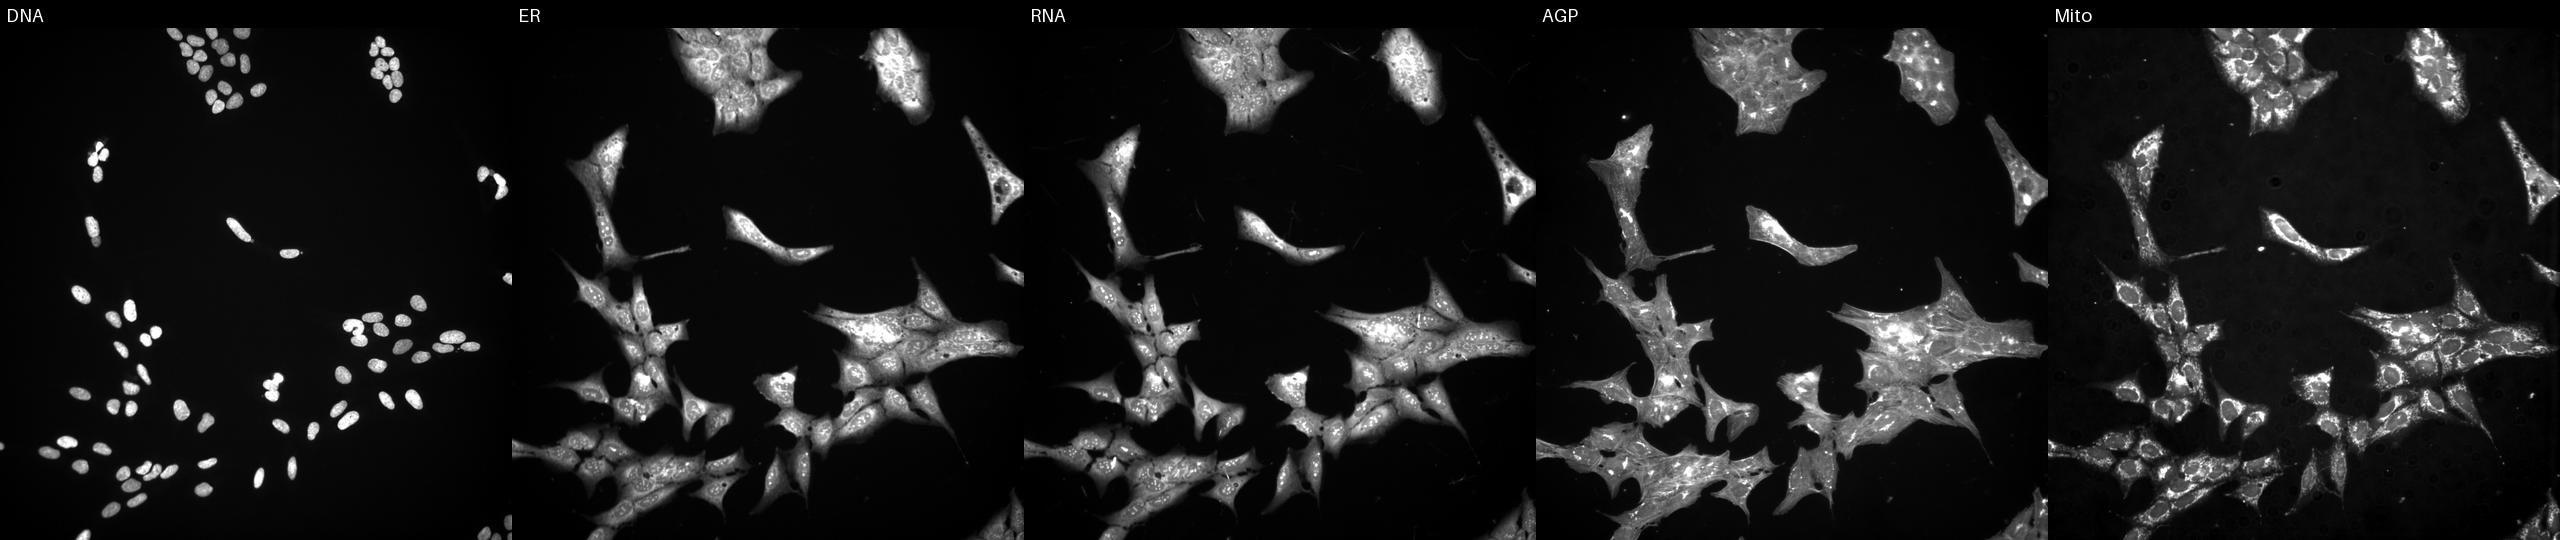
This image strip shows the five Cell Painting channels for a single field of U2OS cells exposed to a small-molecule compound. The five panels, left to right, show DNA (nuclei); ER (endoplasmic reticulum); RNA (nucleoli and cytoplasmic RNA); AGP (actin cytoskeleton, Golgi, and plasma membrane); Mito (mitochondria).